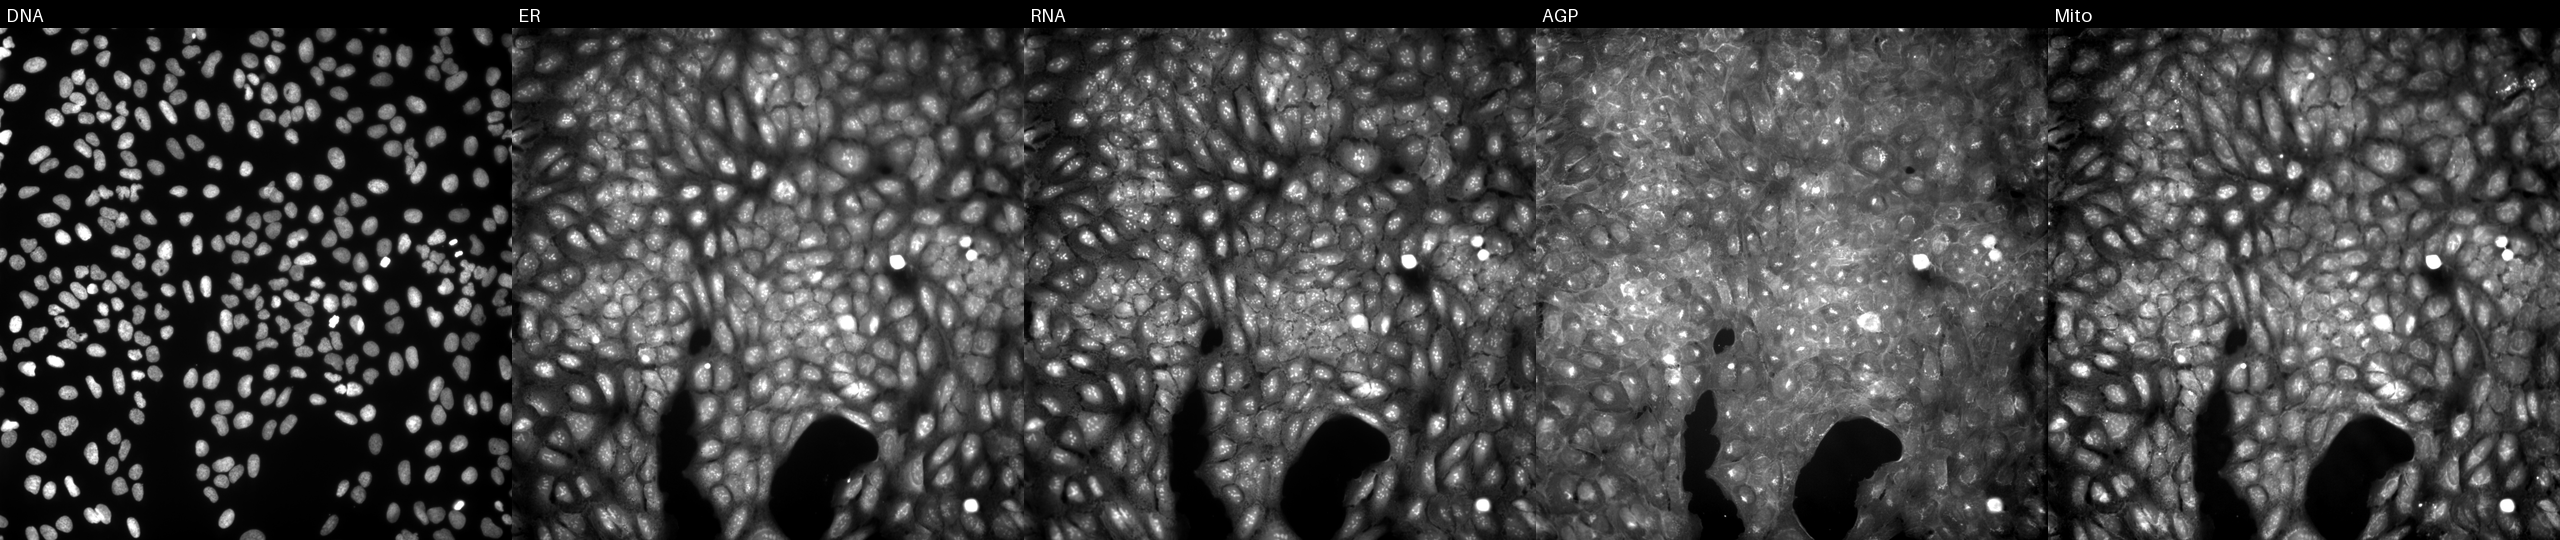
JUMP Cell Painting — COMPOUND plate. U2OS cells exposed to a small-molecule compound. Panels show, left to right, Hoechst 33342, concanavalin A, SYTO 14, phalloidin and WGA, MitoTracker.